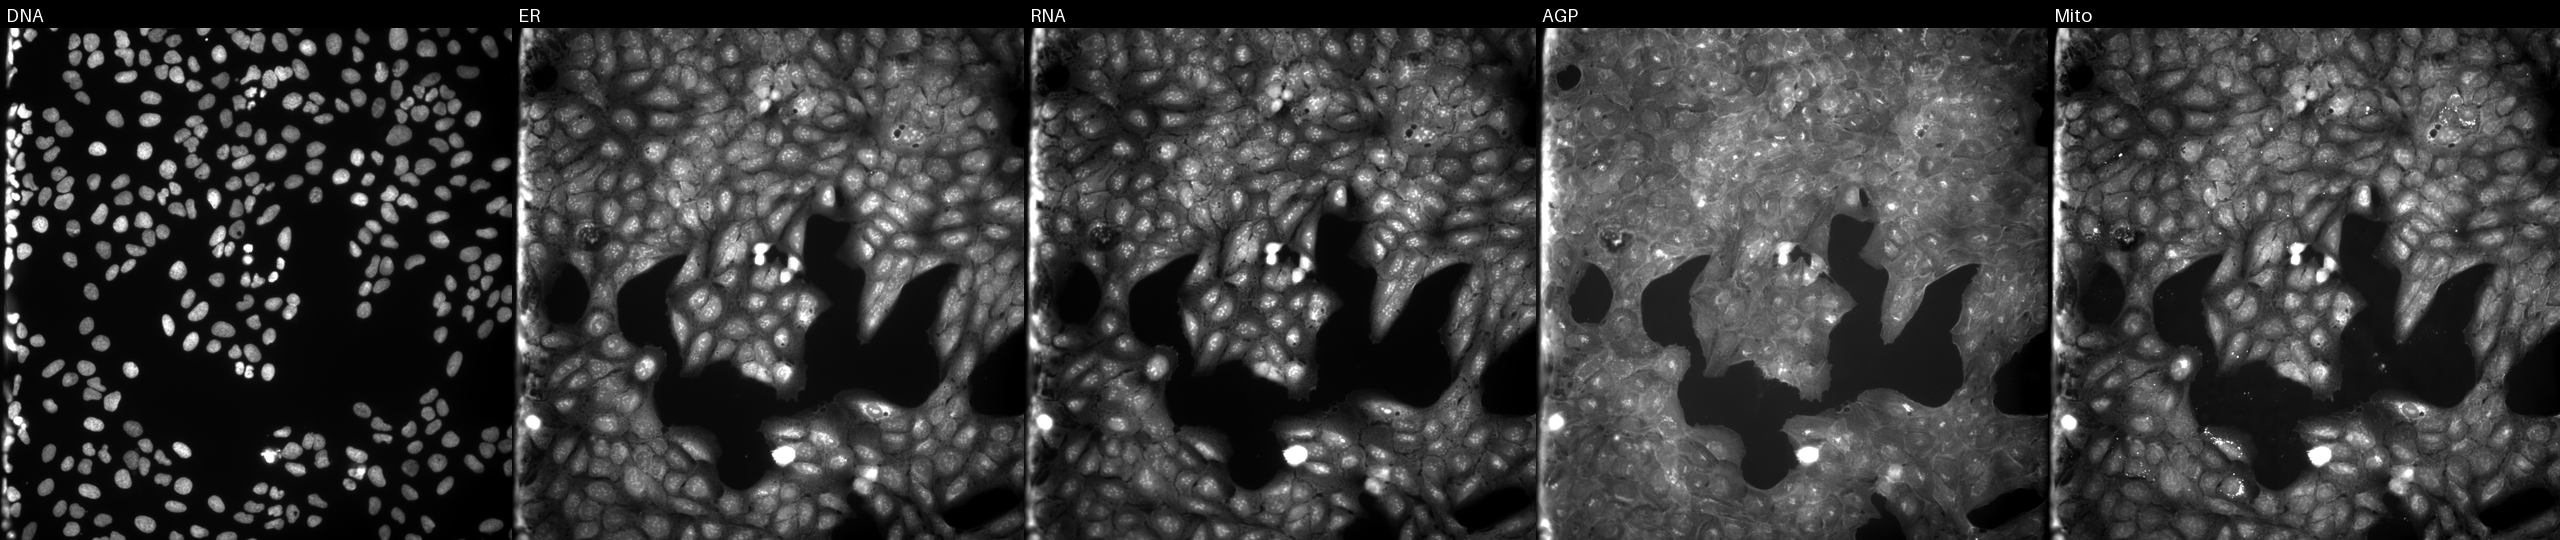
JUMP Cell Painting — COMPOUND plate. U2OS cells exposed to a small-molecule compound. The five panels, left to right, show Hoechst 33342, concanavalin A, SYTO 14, phalloidin and WGA, MitoTracker.